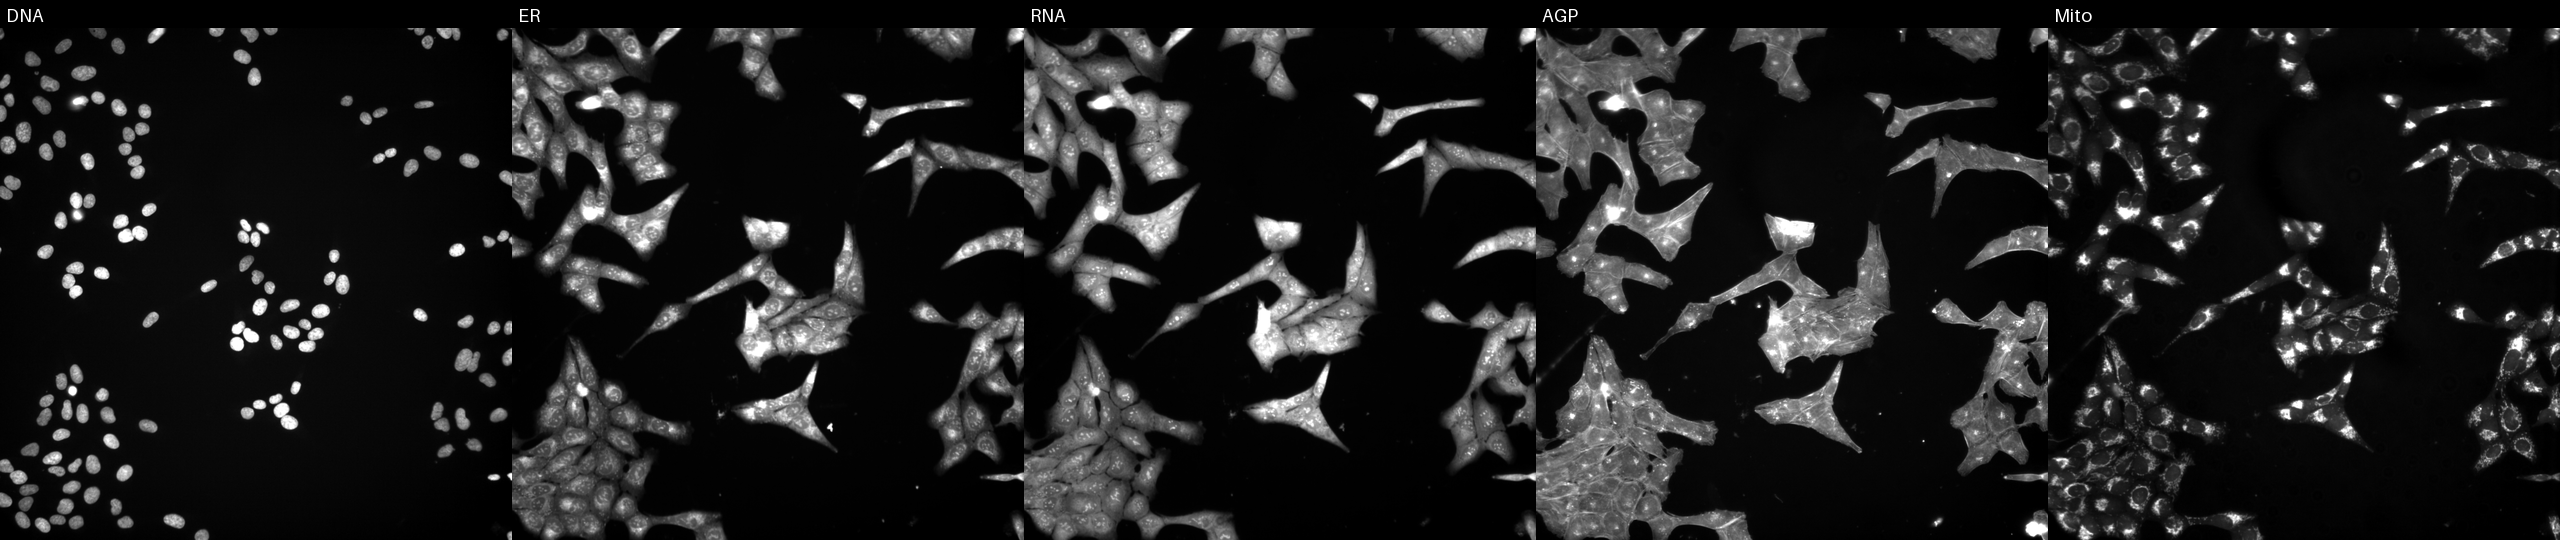
The five panels, left to right, show DNA (nuclei); ER (endoplasmic reticulum); RNA (nucleoli and cytoplasmic RNA); AGP (actin cytoskeleton, Golgi, and plasma membrane); Mito (mitochondria). U2OS osteosarcoma cells treated with a small-molecule compound (InChIKey JVCWPUFNLFSKFS-UHFFFAOYSA-N) (JUMP id JCP2022_042332). Cell Painting assay, JUMP-CP dataset. Source 3, plate JCPQC053, well C10.